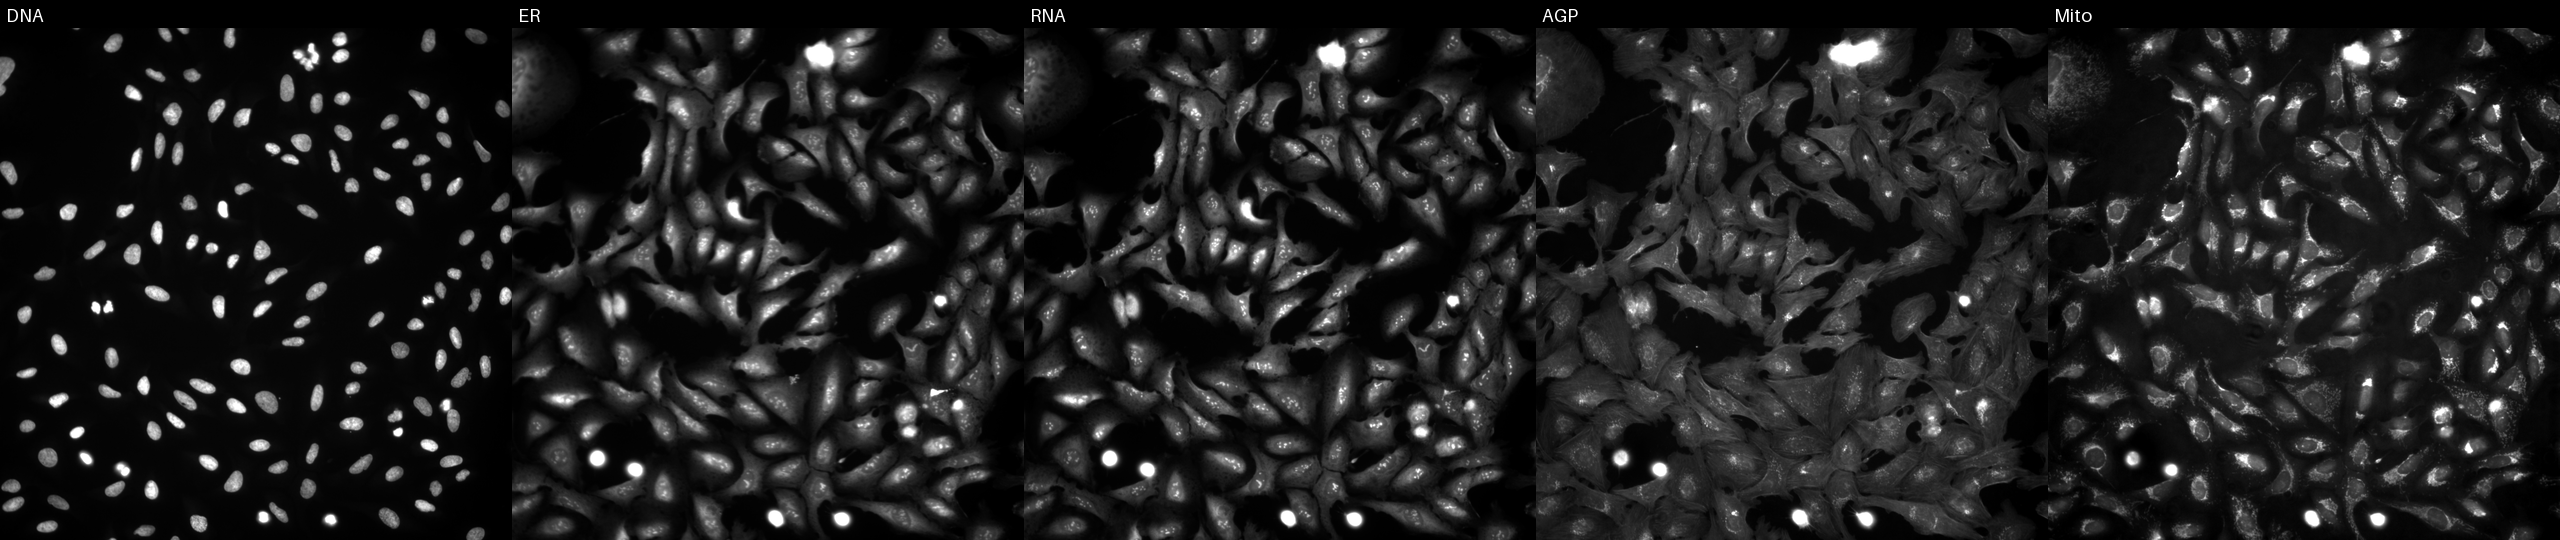
U2OS cells, Cell Painting assay, overexpressing FKBP8 via ORF transduction. The five panels, left to right, show DNA (nuclei); ER (endoplasmic reticulum); RNA (nucleoli and cytoplasmic RNA); AGP (actin cytoskeleton, Golgi, and plasma membrane); Mito (mitochondria). Each panel is percentile-stretched 16-bit fluorescence.